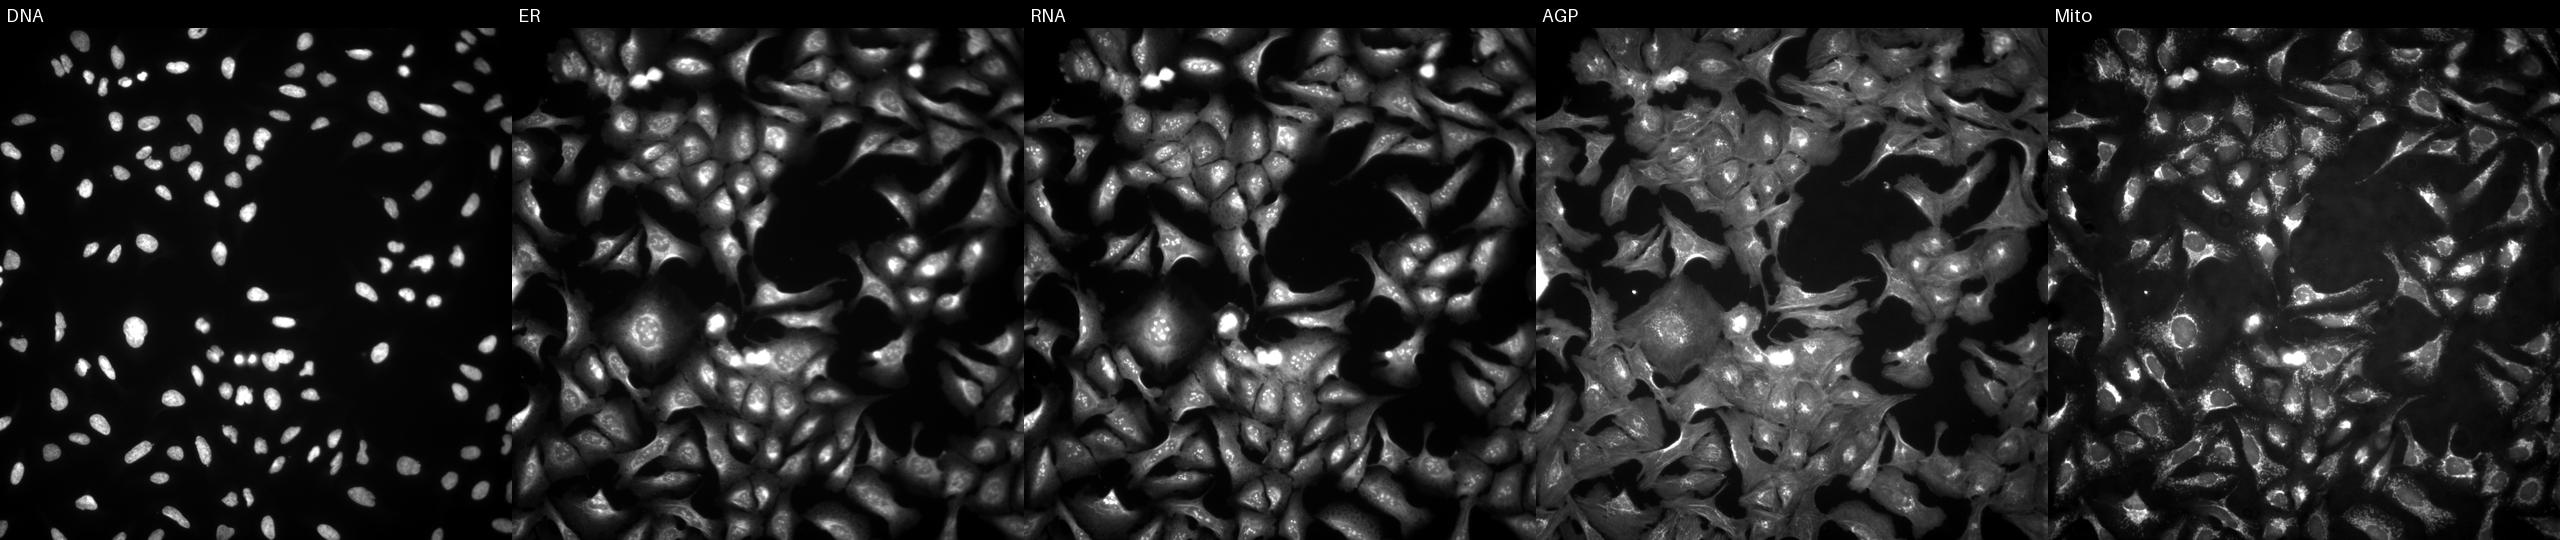
This image strip shows the five Cell Painting channels for a single field of U2OS cells overexpressing ABHD14B via ORF transduction. From left to right: Hoechst 33342, concanavalin A, SYTO 14, phalloidin and WGA, MitoTracker. Source 4, plate BR00123509, well H22.